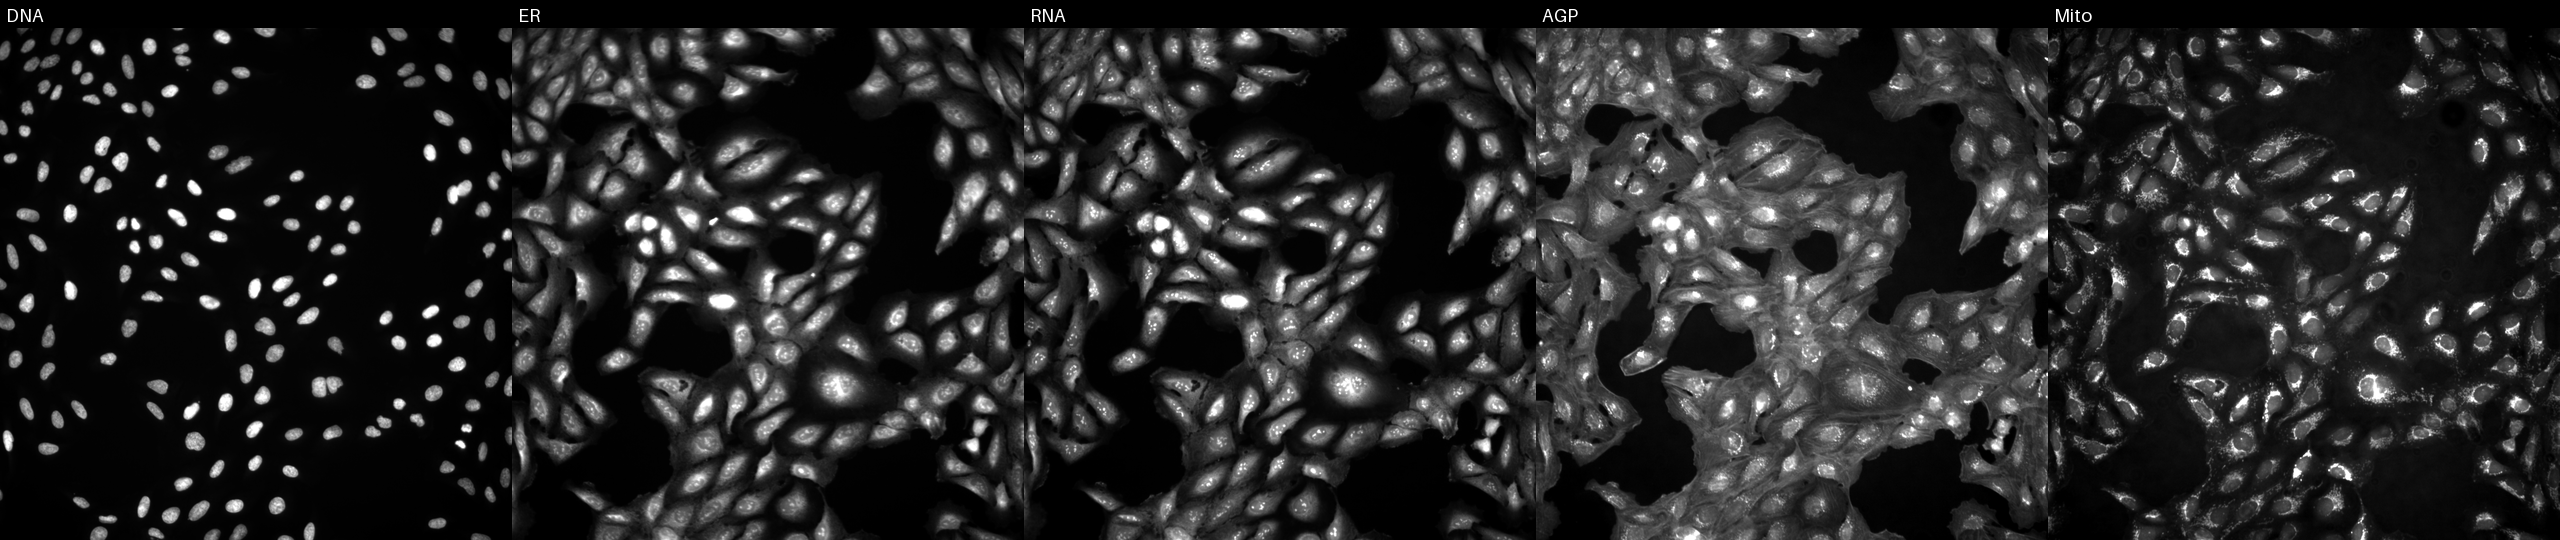
U2OS cells, Cell Painting assay, untreated (empty-well control) (JUMP id JCP2022_999999). The five panels, left to right, show Hoechst 33342, concanavalin A, SYTO 14, phalloidin and WGA, MitoTracker. Each panel is percentile-stretched 16-bit fluorescence.